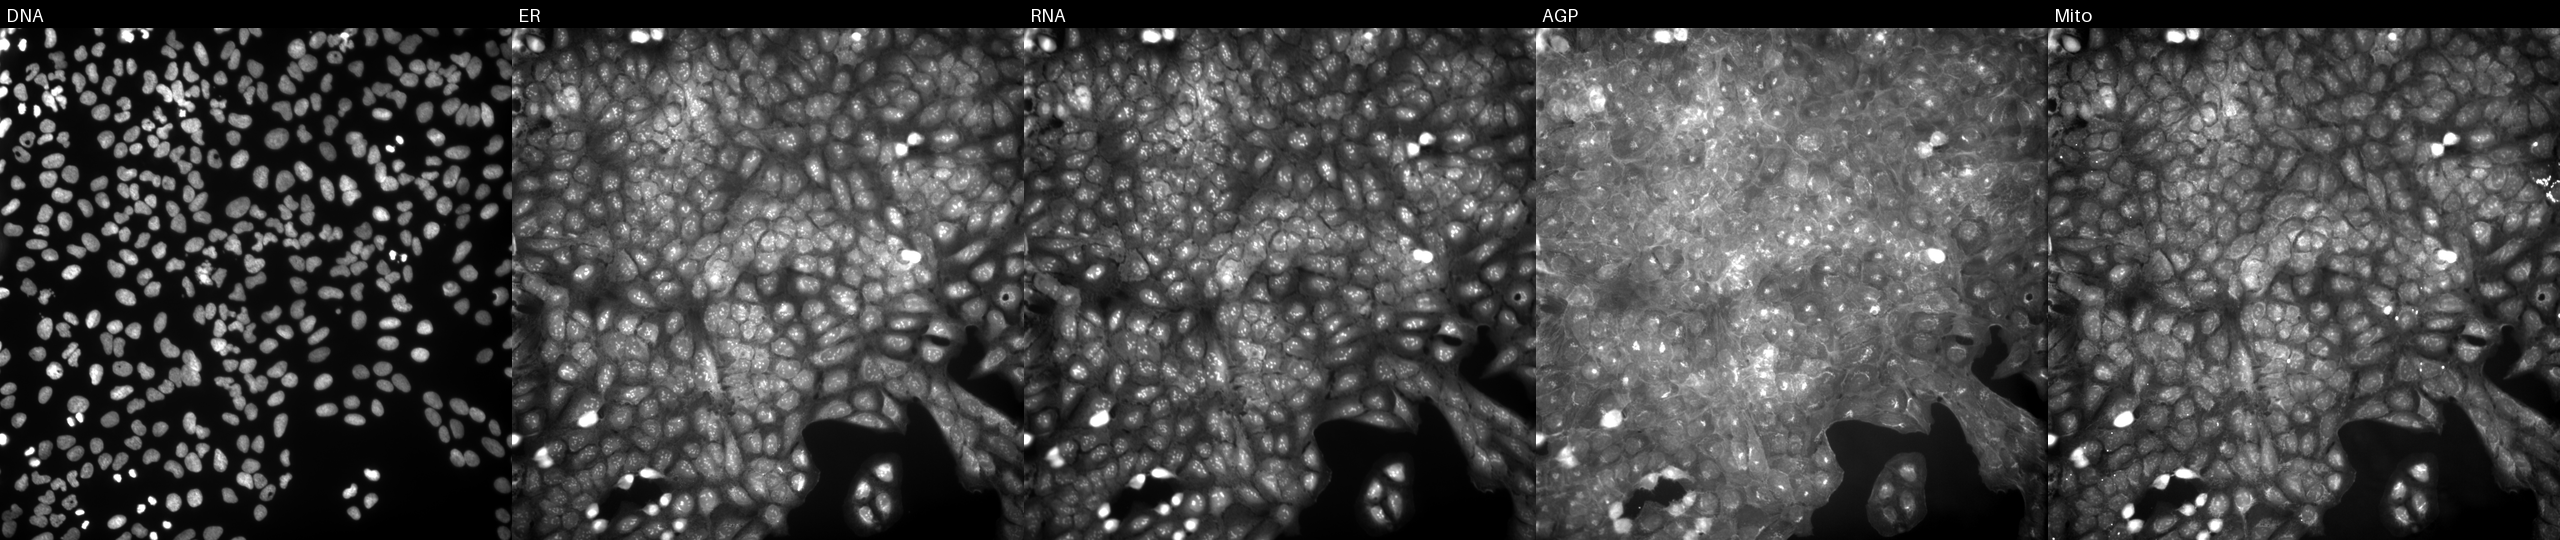
JUMP Cell Painting — COMPOUND plate. U2OS cells exposed to a small-molecule compound [SMILES: COc1ccc(C2CC(=O)c3c[nH]c(=NC(=O)c4ccccc4)nc3C2)cc1OC] (JUMP id JCP2022_009850). From left to right: Hoechst 33342, concanavalin A, SYTO 14, phalloidin and WGA, MitoTracker.